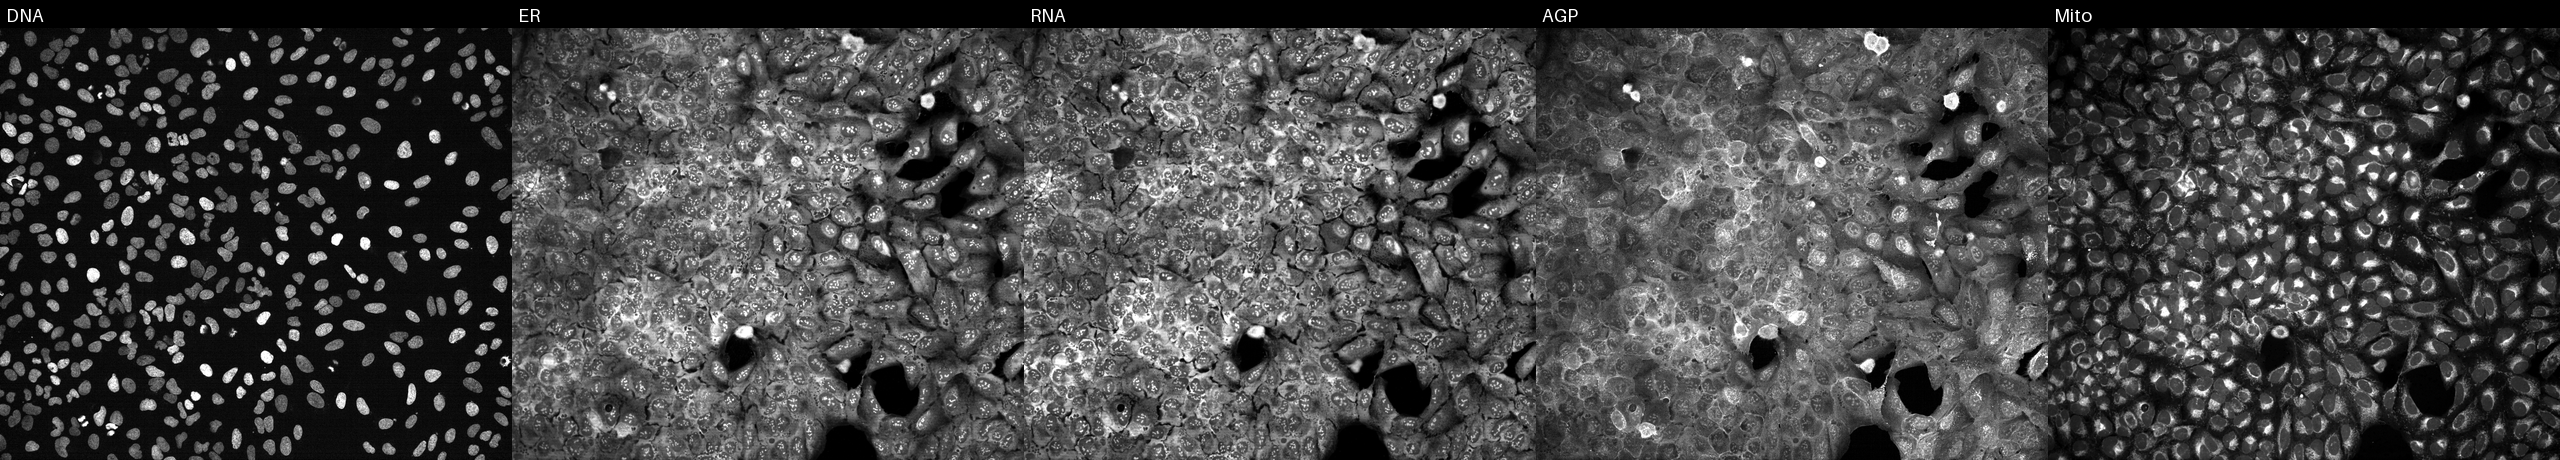
This image strip shows the five Cell Painting channels for a single field of U2OS cells CRISPR-edited to disrupt TXNDC17. Channels (left→right): Hoechst 33342, concanavalin A, SYTO 14, phalloidin and WGA, MitoTracker.